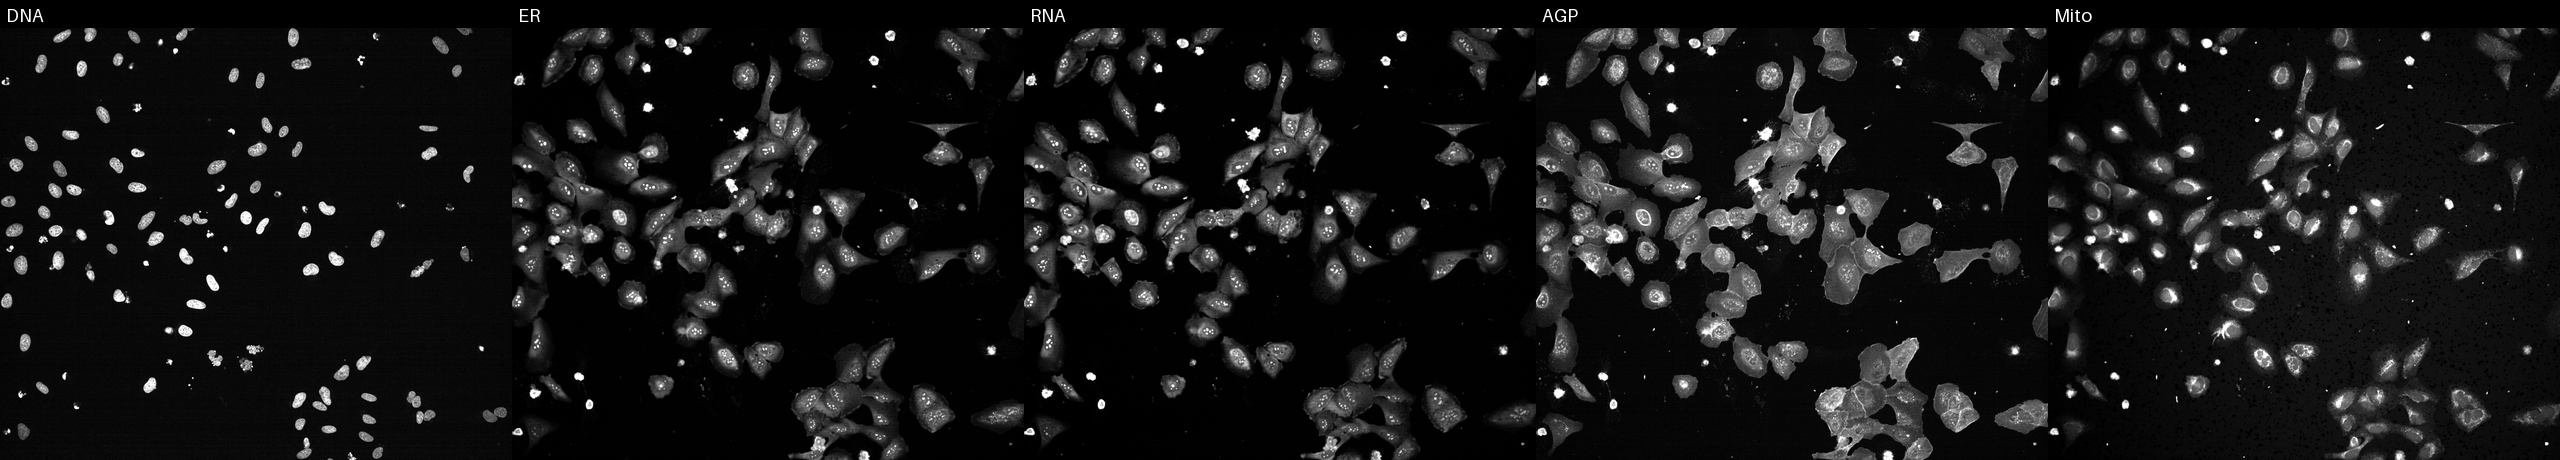
JUMP Cell Painting — CRISPR plate. U2OS cells treated with TC-S-7004 (positive-control compound) (JUMP id JCP2022_012818). From left to right: DNA, ER, RNA, AGP, and Mito.